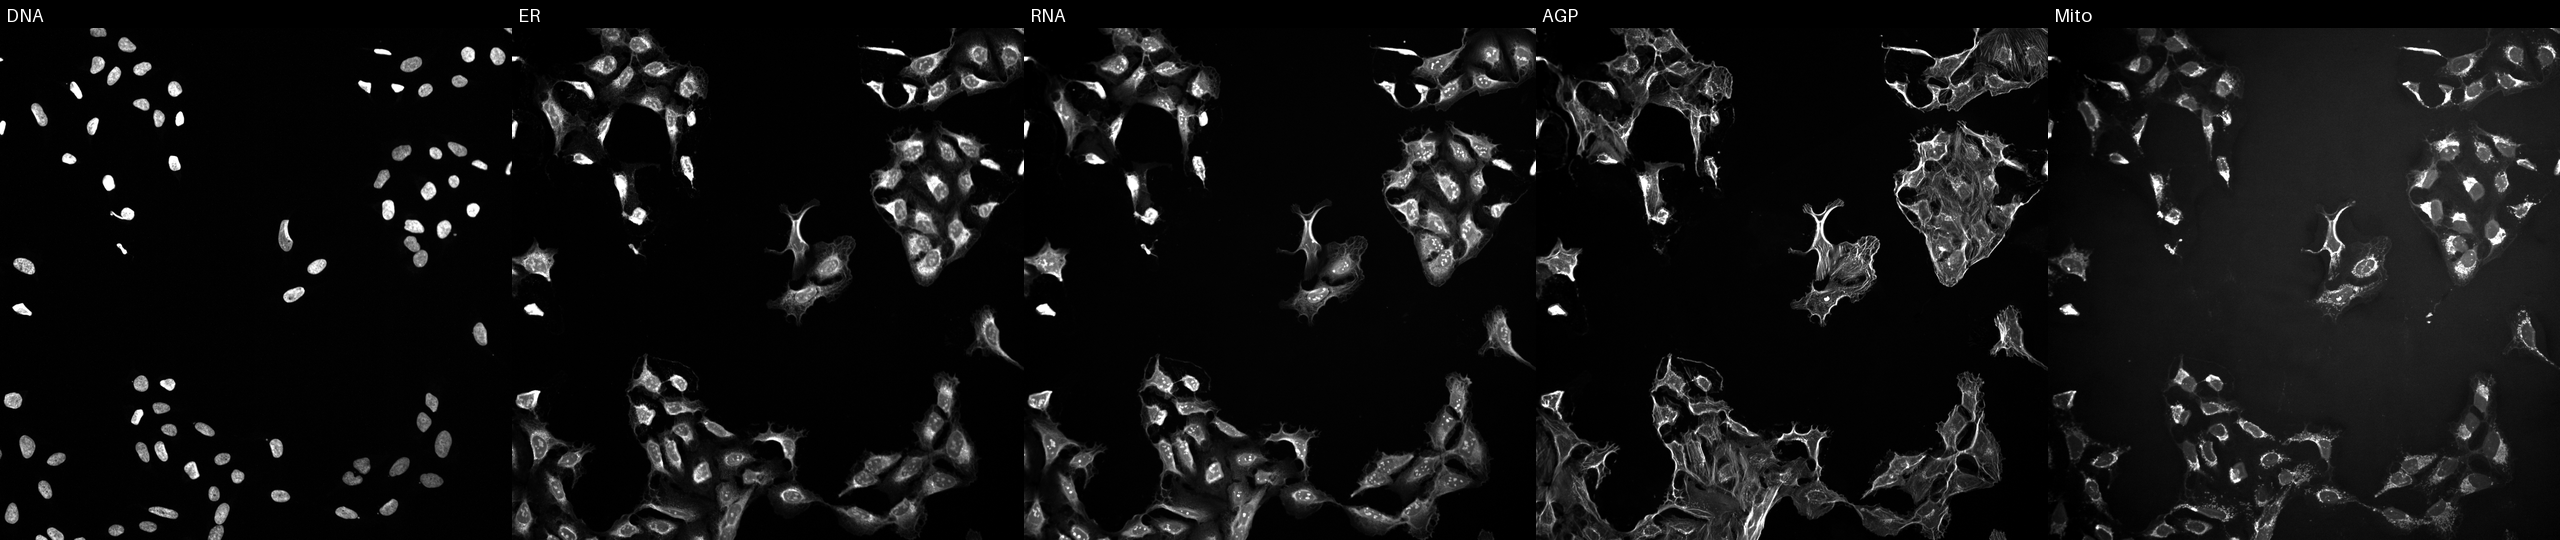
JUMP Cell Painting — TARGET2 plate. U2OS cells treated with a small-molecule compound (InChIKey OQQVFCKUDYMWGV-UHFFFAOYSA-N). From left to right: Hoechst 33342, concanavalin A, SYTO 14, phalloidin and WGA, MitoTracker. Source 10, plate Dest210727-153003, well M14.